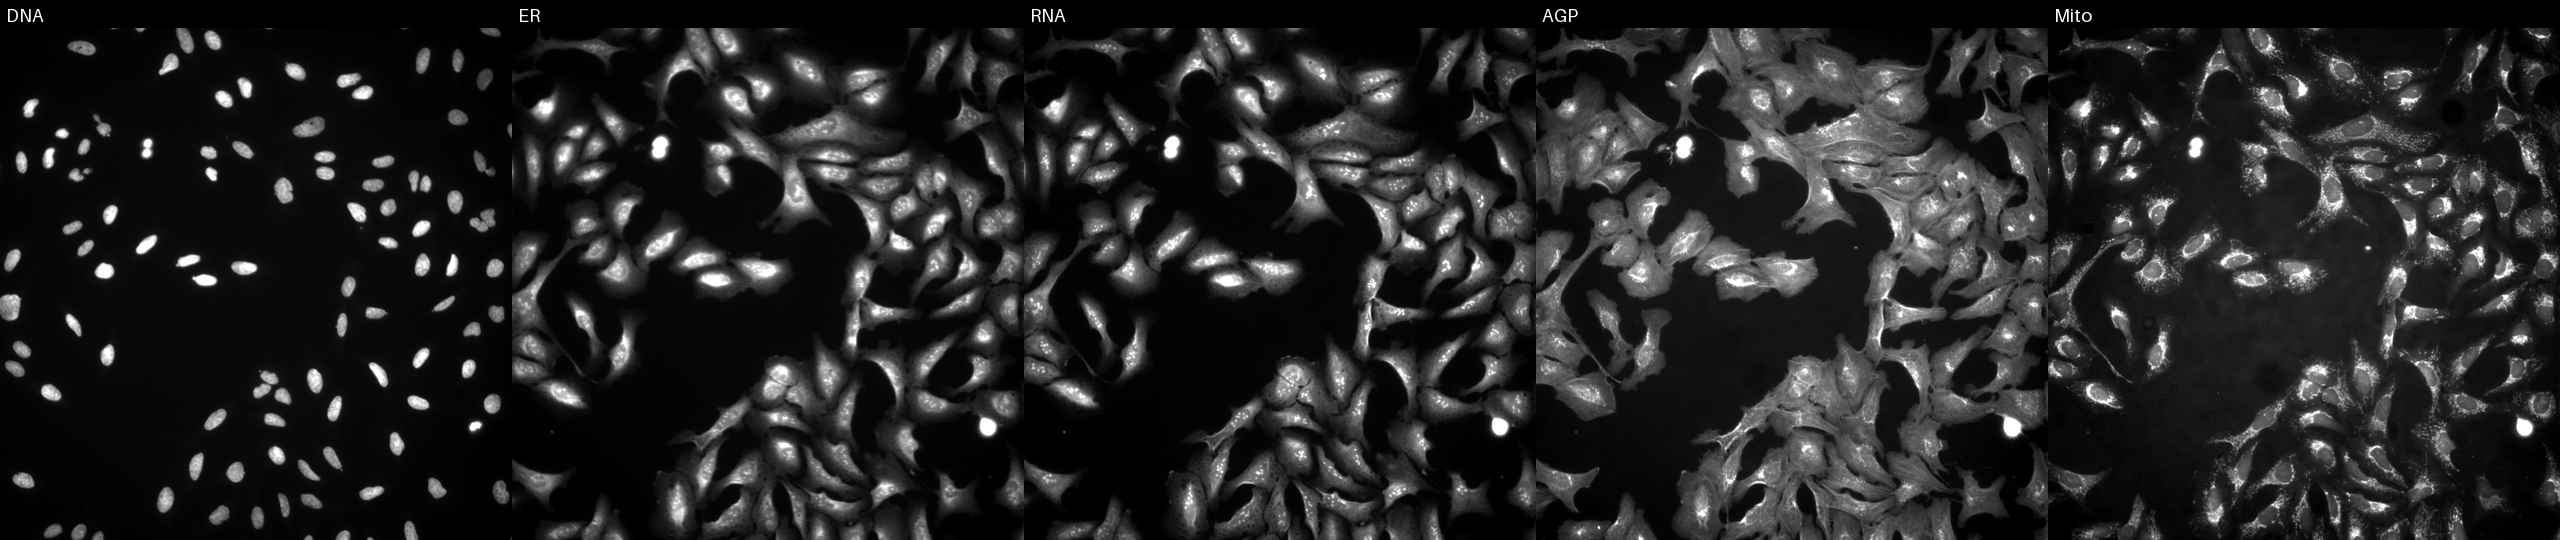
This image strip shows the five Cell Painting channels for a single field of U2OS cells with ATG12 overexpressed (ORF) (JUMP id JCP2022_913073). The five panels, left to right, show DNA (nuclei); ER (endoplasmic reticulum); RNA (nucleoli and cytoplasmic RNA); AGP (actin cytoskeleton, Golgi, and plasma membrane); Mito (mitochondria). Source 4, plate BR00123509, well G08.